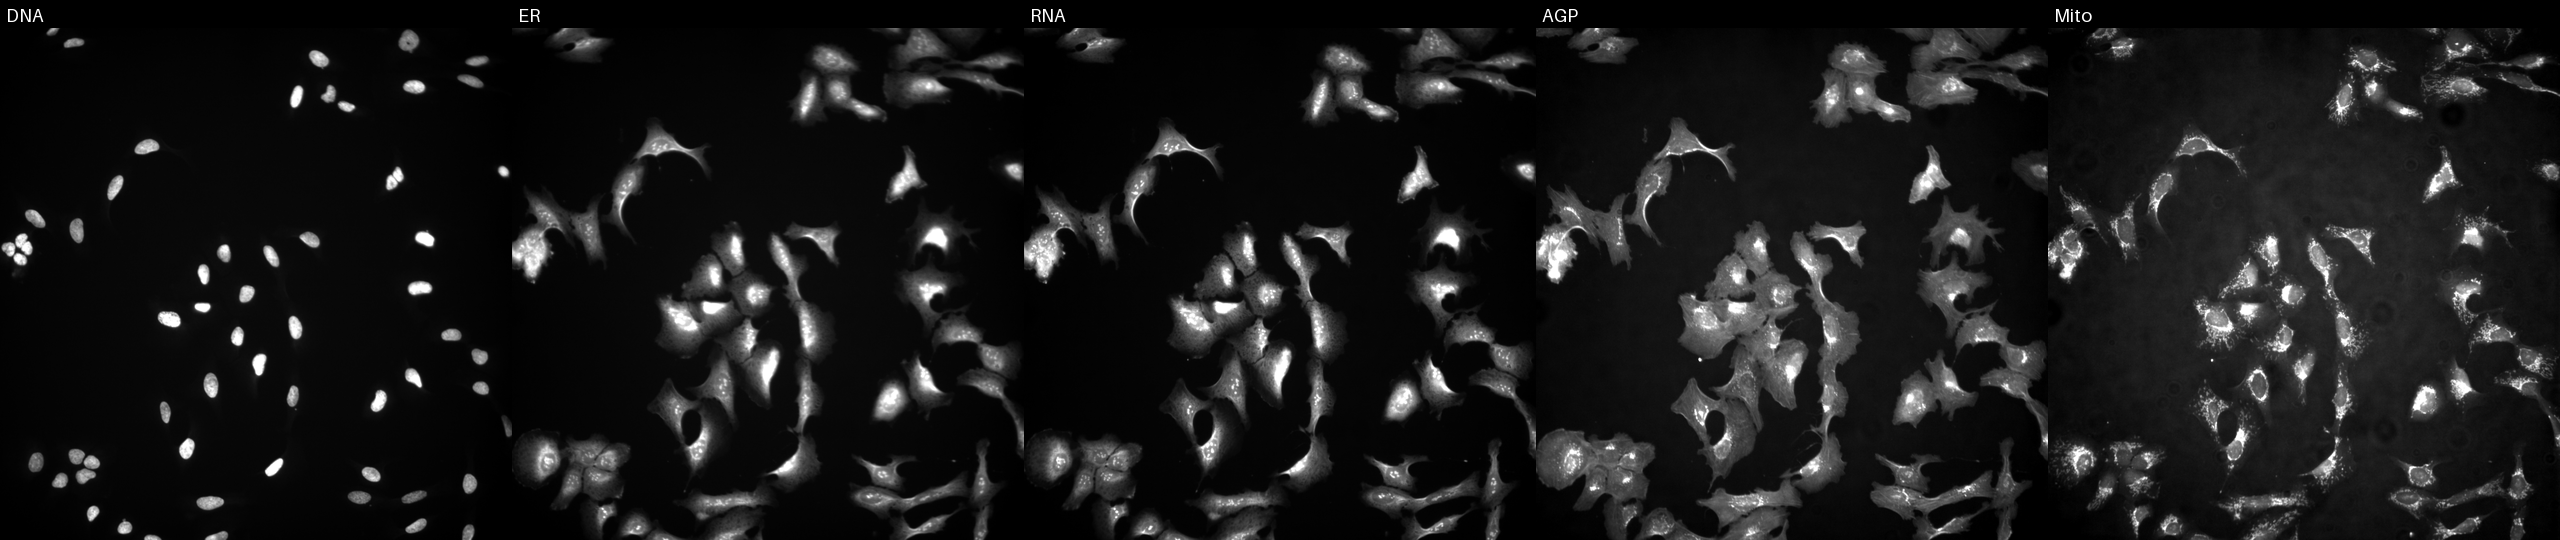
This image strip shows the five Cell Painting channels for a single field of U2OS cells with ZNF549 overexpressed (ORF) (JUMP id JCP2022_904968). Panels show, left to right, DNA (nuclei); ER (endoplasmic reticulum); RNA (nucleoli and cytoplasmic RNA); AGP (actin cytoskeleton, Golgi, and plasma membrane); Mito (mitochondria). Source 4, plate BR00117035, well P14.